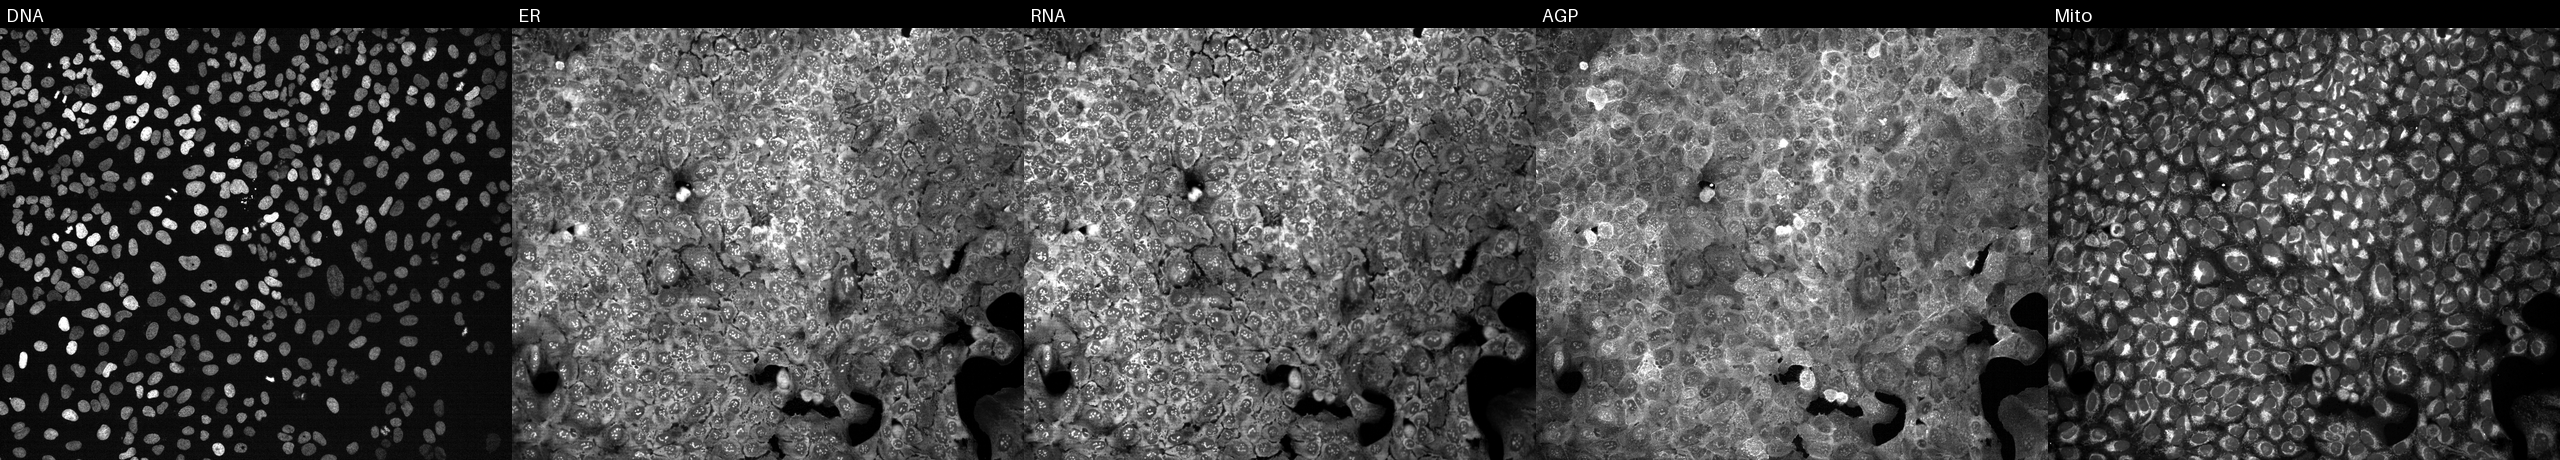
Five-channel Cell Painting image of U2OS cells with a non-targeting CRISPR guide (negative control) (JUMP id JCP2022_800002). The five panels, left to right, show DNA (nuclei); ER (endoplasmic reticulum); RNA (nucleoli and cytoplasmic RNA); AGP (actin cytoskeleton, Golgi, and plasma membrane); Mito (mitochondria).